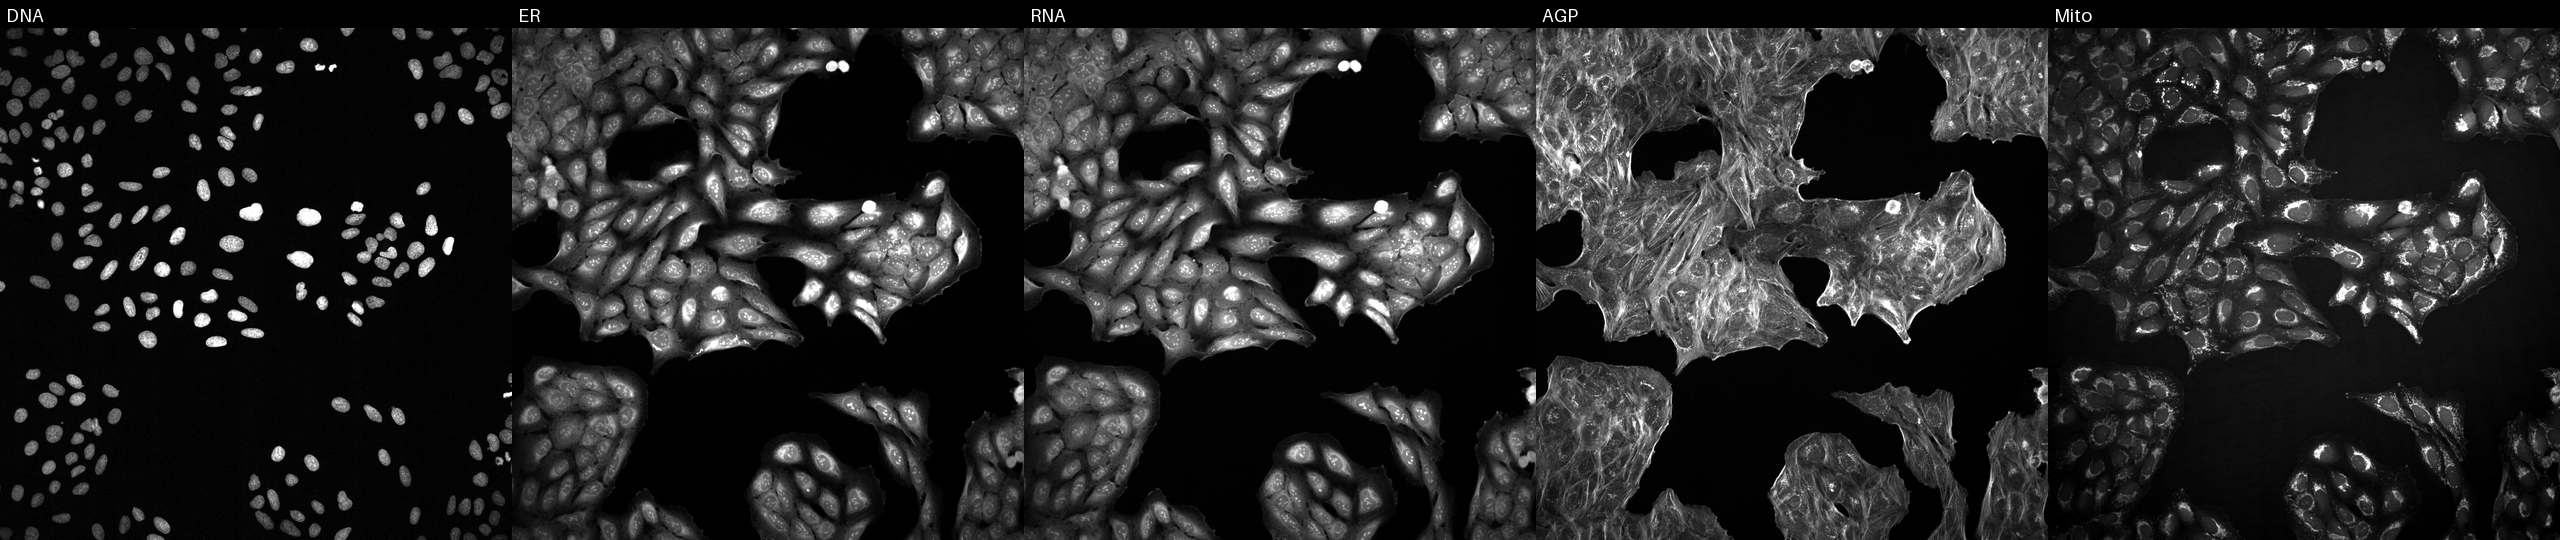
This image strip shows the five Cell Painting channels for a single field of U2OS cells perturbed with a small-molecule compound (InChIKey PJMKITDIWYPIHU-UHFFFAOYSA-N) (JUMP id JCP2022_069011). The five panels, left to right, show DNA, ER, RNA, AGP, and Mito. Source 2, plate 1053601763, well I06.